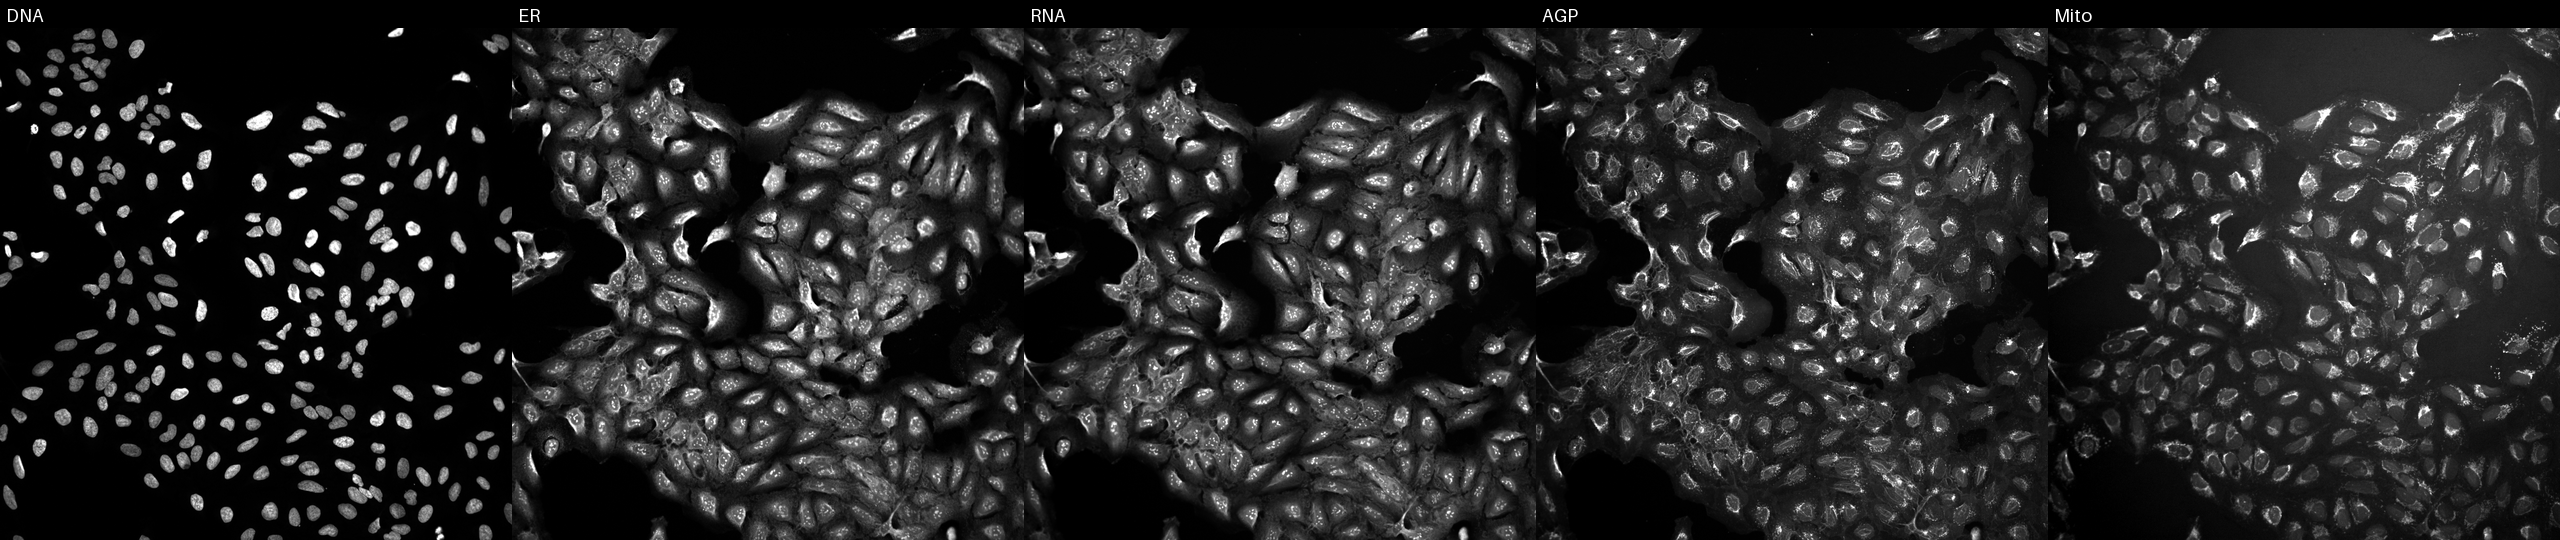
U2OS cells, Cell Painting assay, exposed to a small-molecule compound (InChIKey PHSPJQZRQAJPPF-UHFFFAOYSA-N). Channels (left→right): DNA, ER, RNA, AGP, and Mito. Each panel is percentile-stretched 16-bit fluorescence.